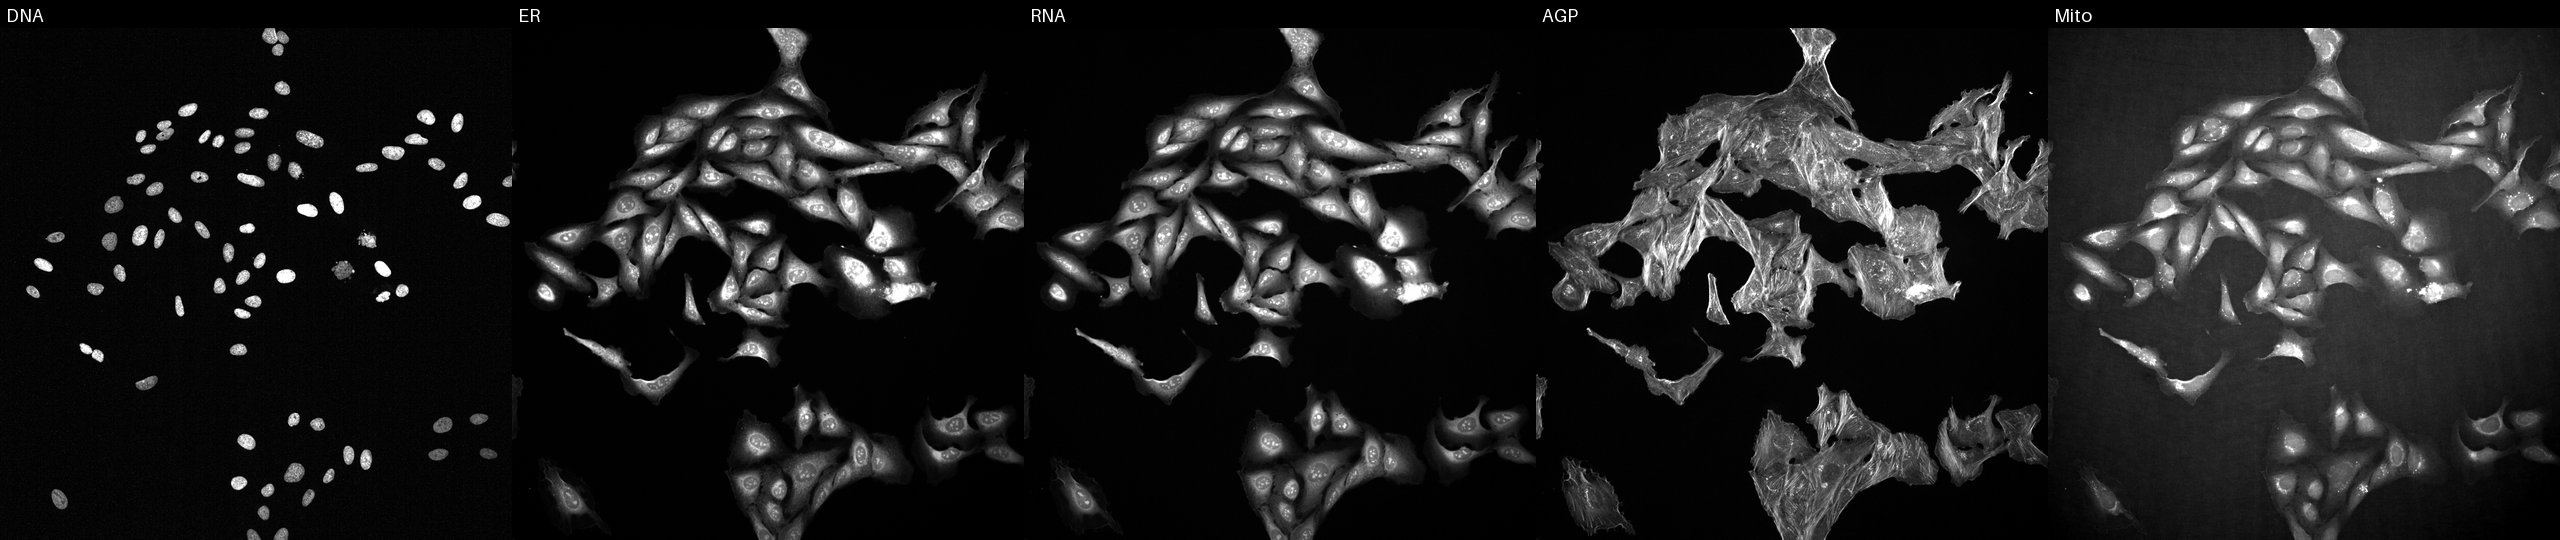
U2OS cells, Cell Painting assay, treated with a small-molecule compound (InChIKey KSZZUBUPEUCUOC-UHFFFAOYSA-N). Channels (left→right): Hoechst 33342, concanavalin A, SYTO 14, phalloidin and WGA, MitoTracker. Each panel is percentile-stretched 16-bit fluorescence.